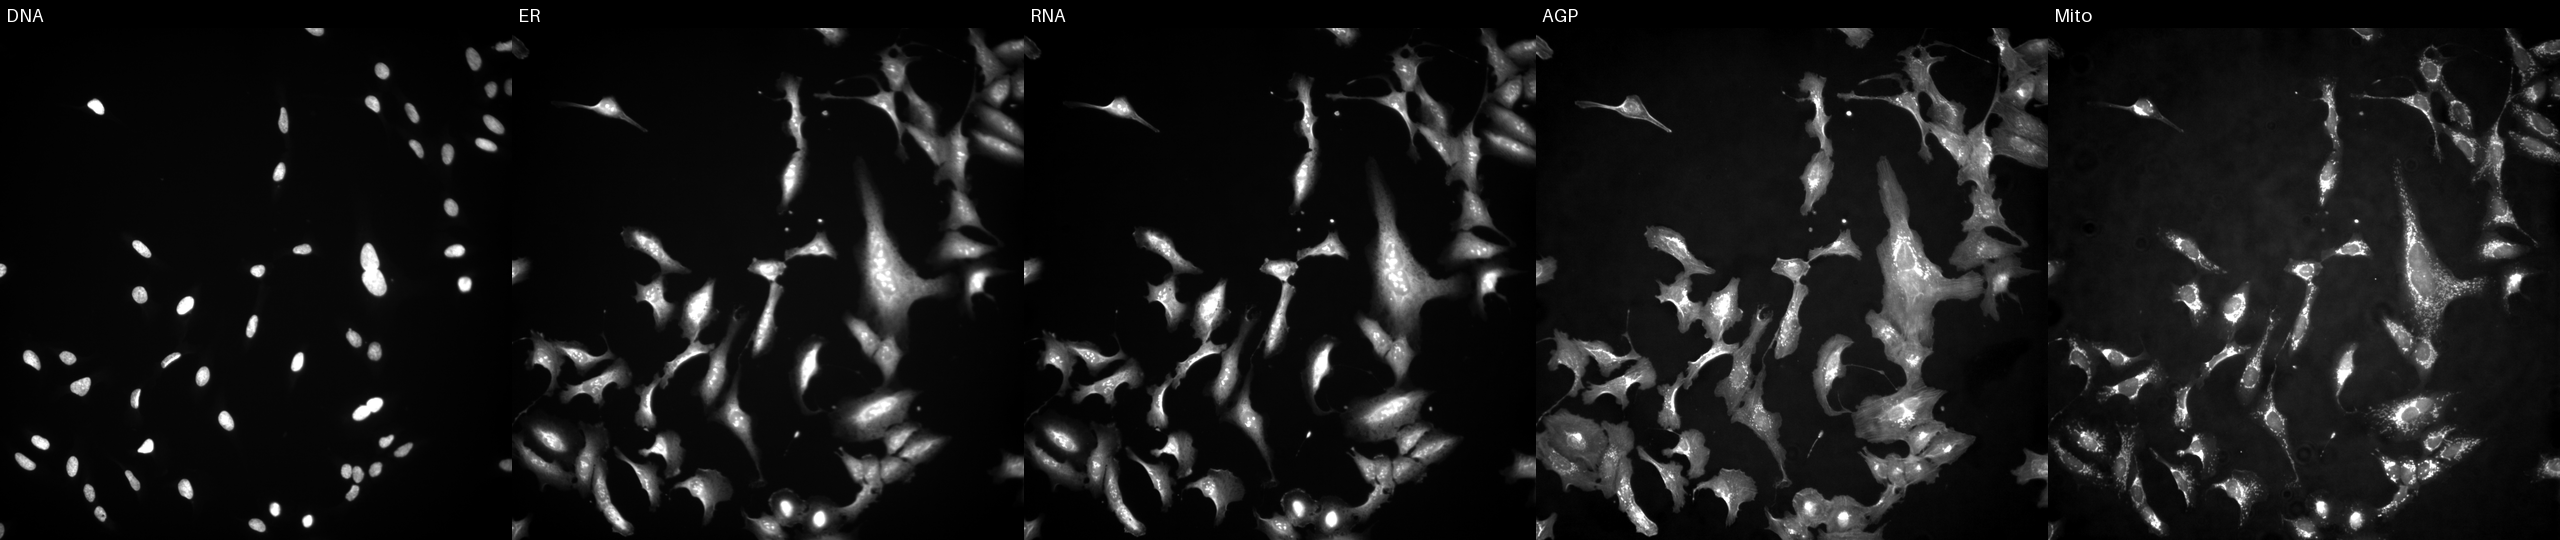
JUMP Cell Painting — ORF plate. U2OS cells overexpressing FOXO3 via ORF transduction (JUMP id JCP2022_900540). Panels show, left to right, DNA, ER, RNA, AGP, and Mito. Source 4, plate BR00117035, well N22.